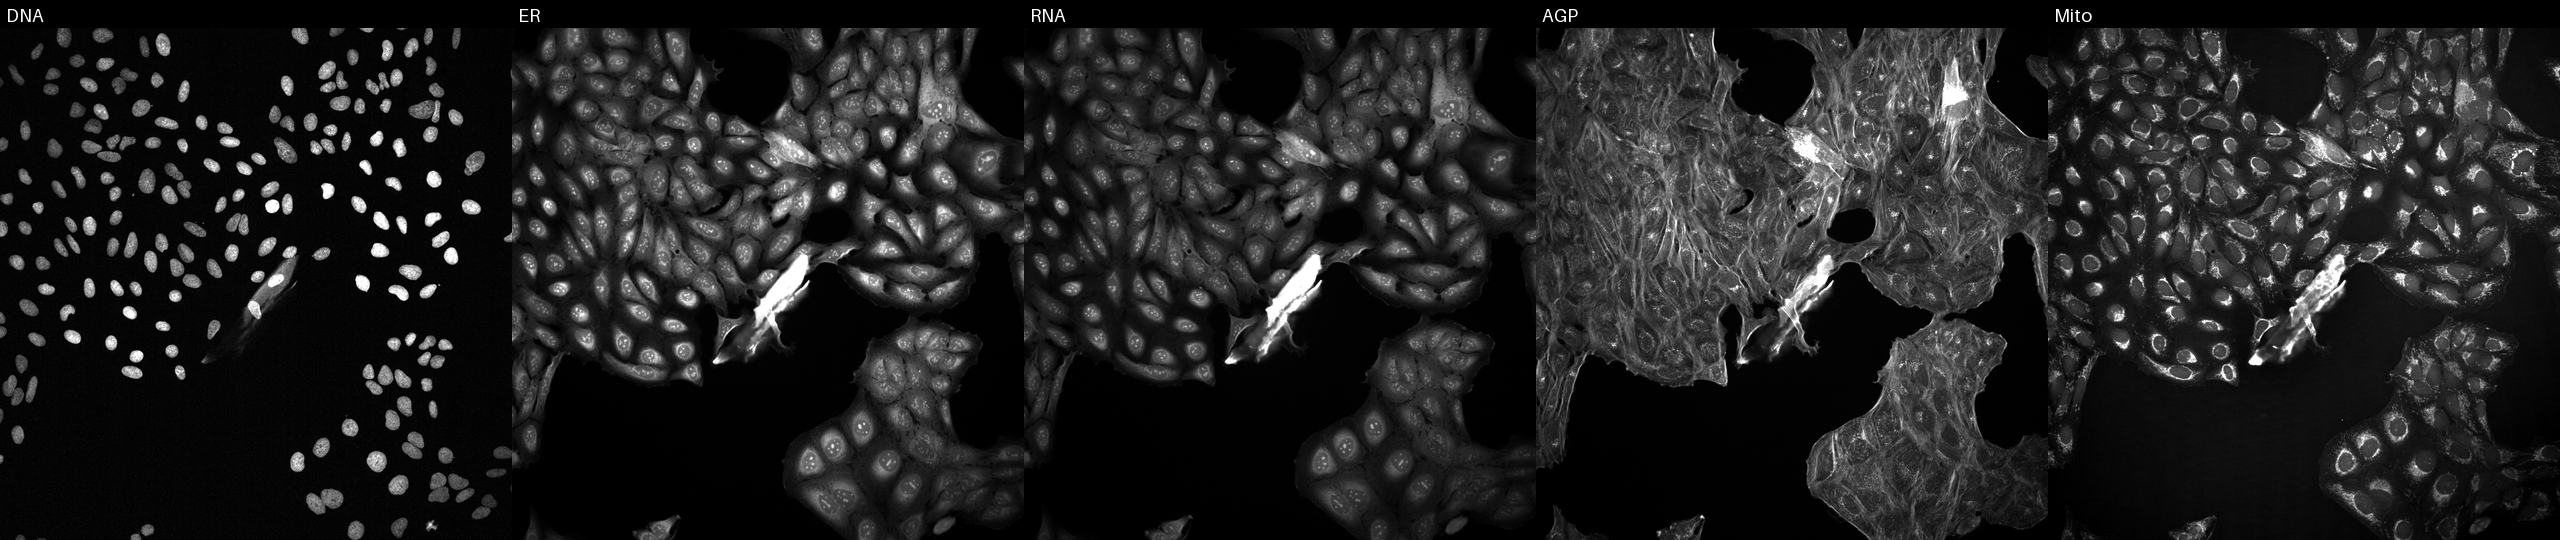
This image strip shows the five Cell Painting channels for a single field of U2OS cells exposed to DMSO alone as a negative control (JUMP id JCP2022_033924). From left to right: DNA, ER, RNA, AGP, and Mito. Source 2, plate 1053601763, well D23.